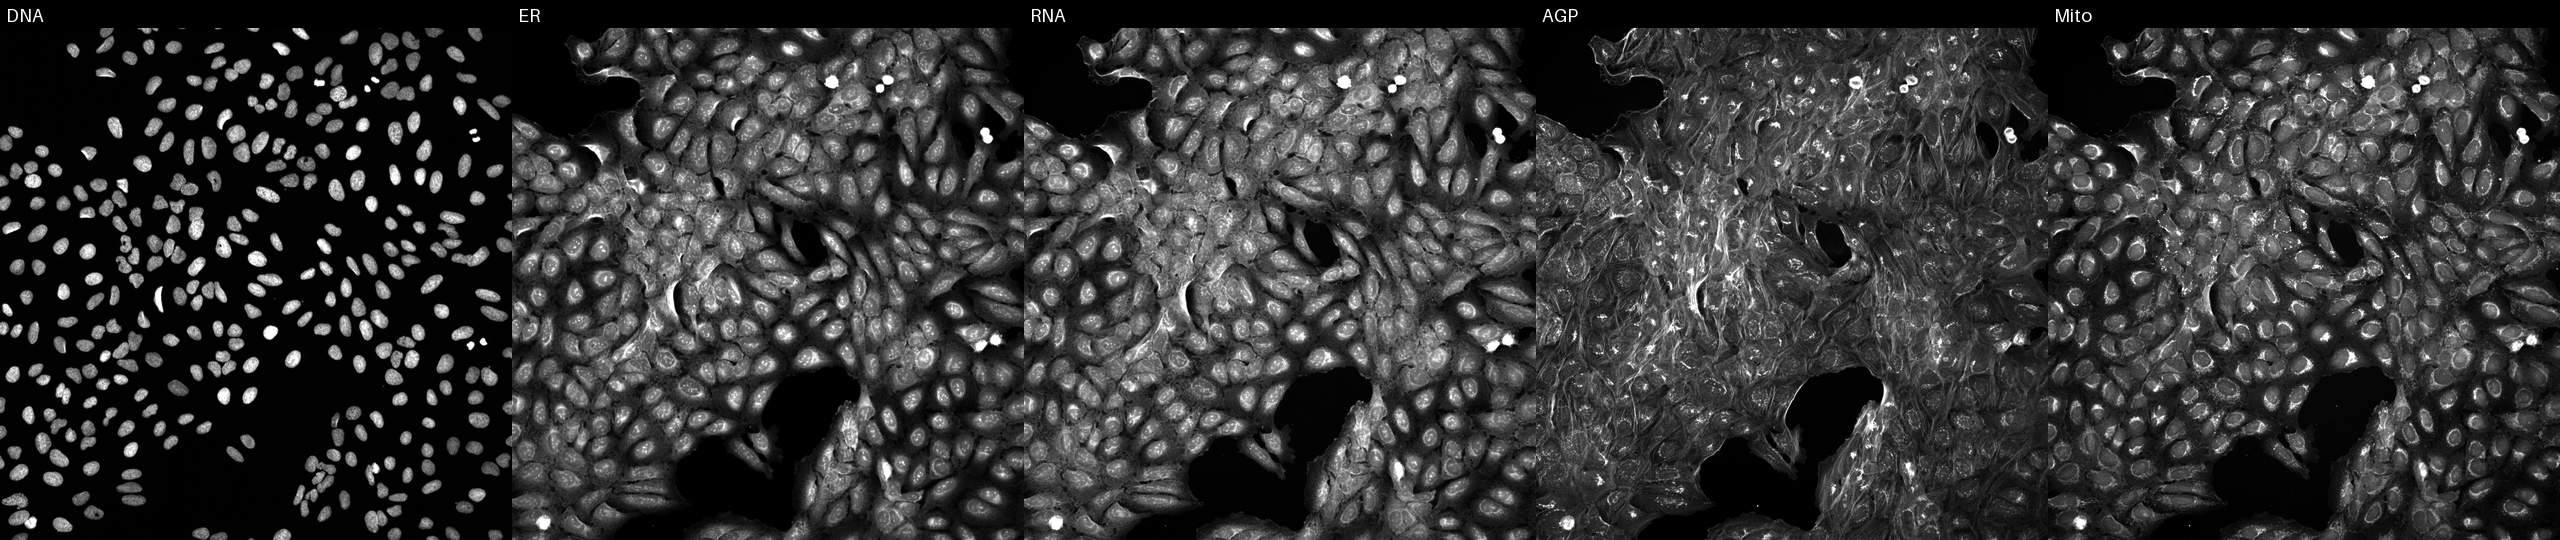
This image strip shows the five Cell Painting channels for a single field of U2OS cells perturbed with a small-molecule compound (InChIKey BKPCNBCYVAOOQF-UHFFFAOYSA-N) (JUMP id JCP2022_006953). Panels show, left to right, DNA (nuclei); ER (endoplasmic reticulum); RNA (nucleoli and cytoplasmic RNA); AGP (actin cytoskeleton, Golgi, and plasma membrane); Mito (mitochondria). Source 5, plate APTJUM106, well C12.